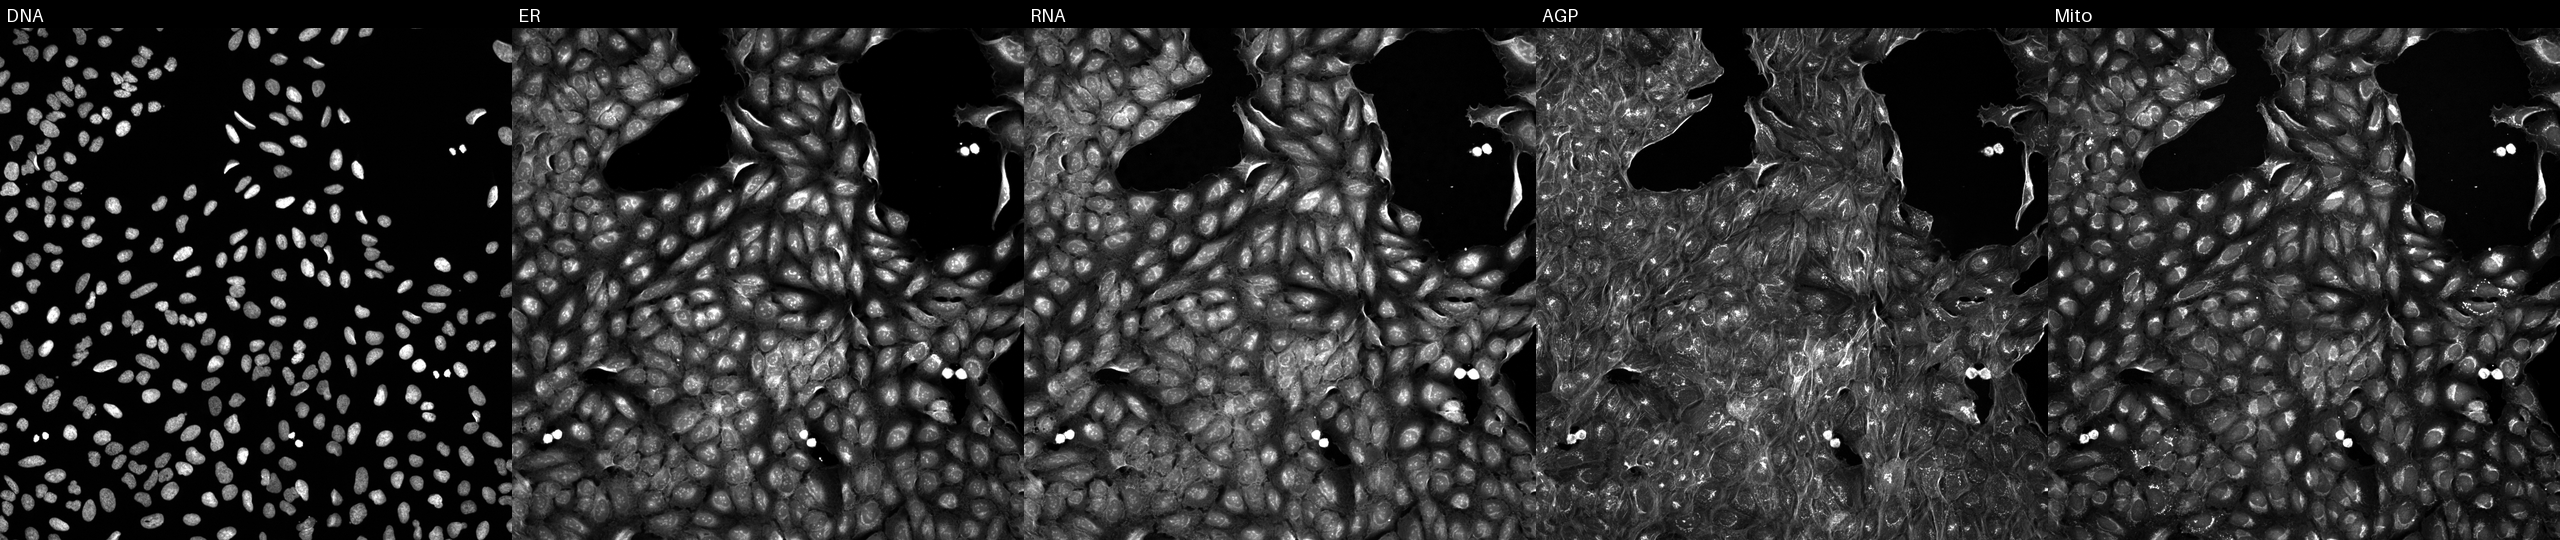
High-content fluorescence microscopy (Cell Painting). Cell line: U2OS. Perturbation: treated with a small-molecule compound (InChIKey ZFOUMNKUMDRYPM-UHFFFAOYSA-N) [SMILES: COc1ccc(OC)c(C(C)NC(=O)CNC(c2nnc3n2CCC3)C(C)C)c1] (JUMP id JCP2022_112974). Panels show, left to right, Hoechst 33342, concanavalin A, SYTO 14, phalloidin and WGA, MitoTracker. Source 5, plate APTJUM106, well B13.